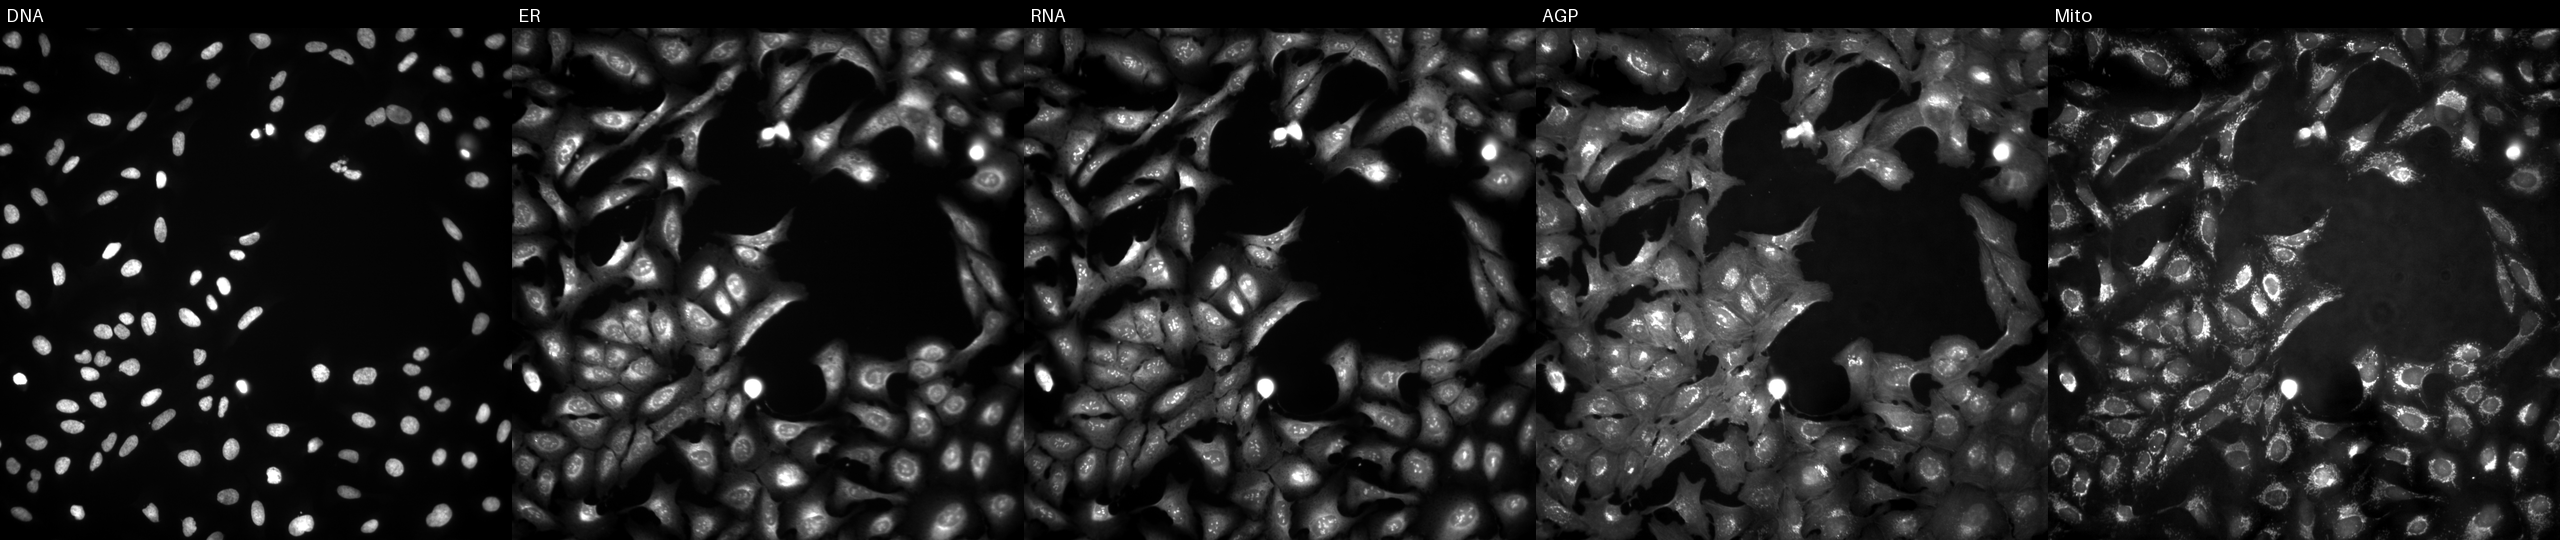
JUMP Cell Painting — ORF plate. U2OS cells overexpressing WDR47 via ORF transduction (JUMP id JCP2022_910859). Panels show, left to right, Hoechst 33342, concanavalin A, SYTO 14, phalloidin and WGA, MitoTracker.